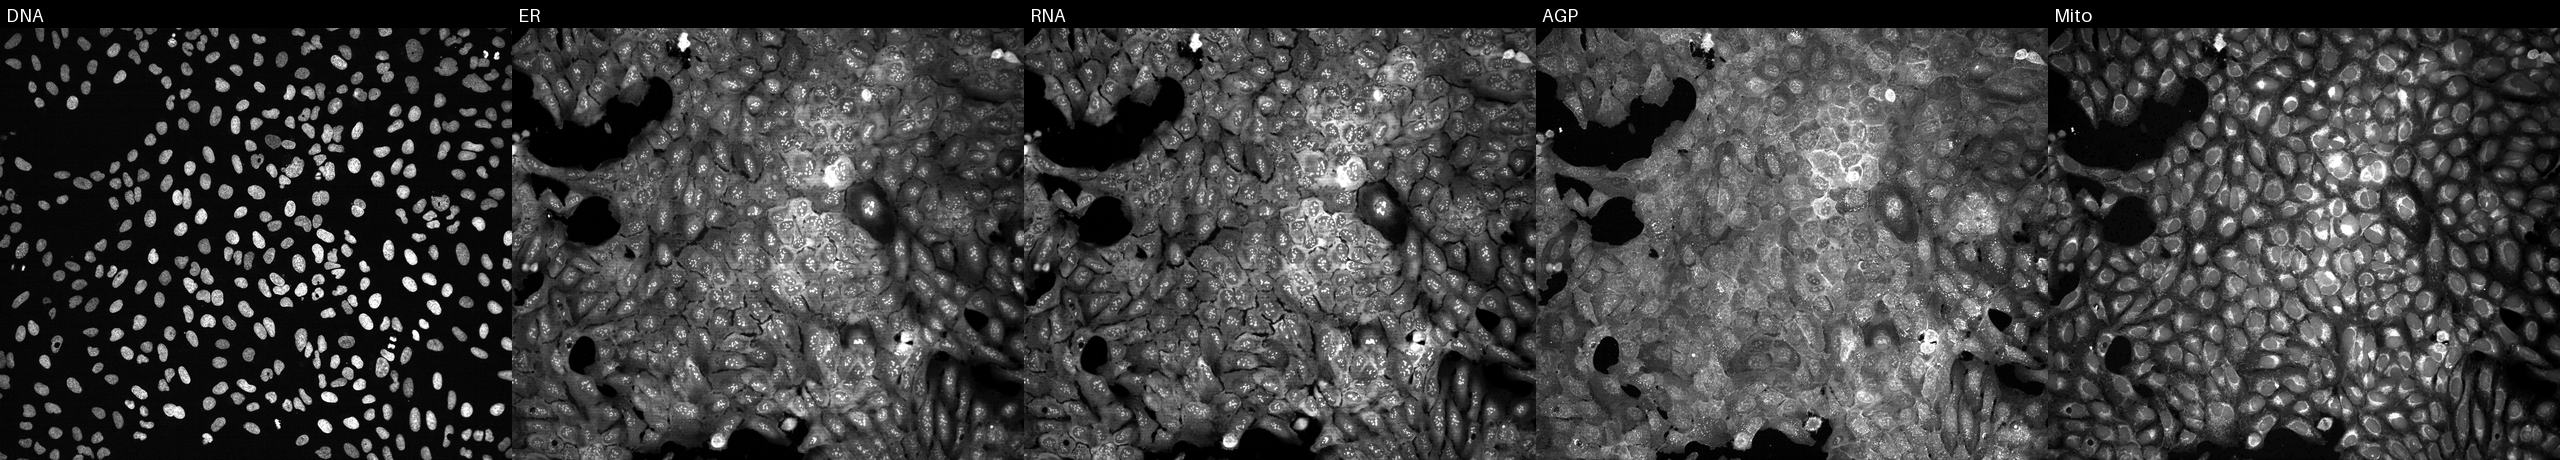
This image strip shows the five Cell Painting channels for a single field of U2OS cells CRISPR-edited to disrupt ARHGEF6 (JUMP id JCP2022_800572). From left to right: Hoechst 33342, concanavalin A, SYTO 14, phalloidin and WGA, MitoTracker.